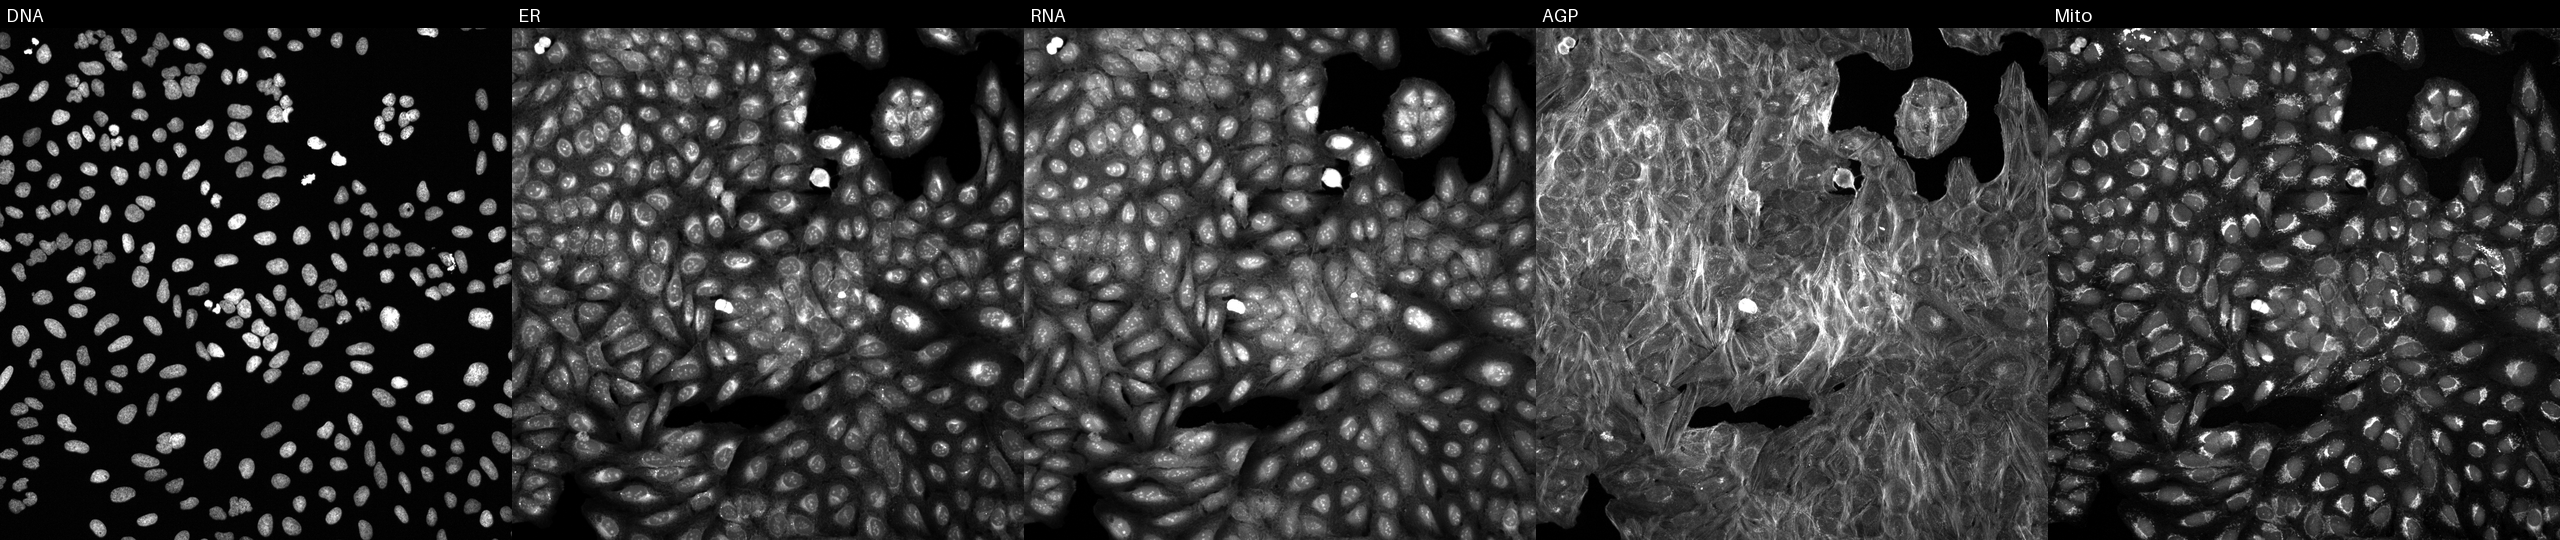
U2OS cells, Cell Painting assay, exposed to DMSO alone as a negative control. The five panels, left to right, show DNA, ER, RNA, AGP, and Mito. Each panel is percentile-stretched 16-bit fluorescence.